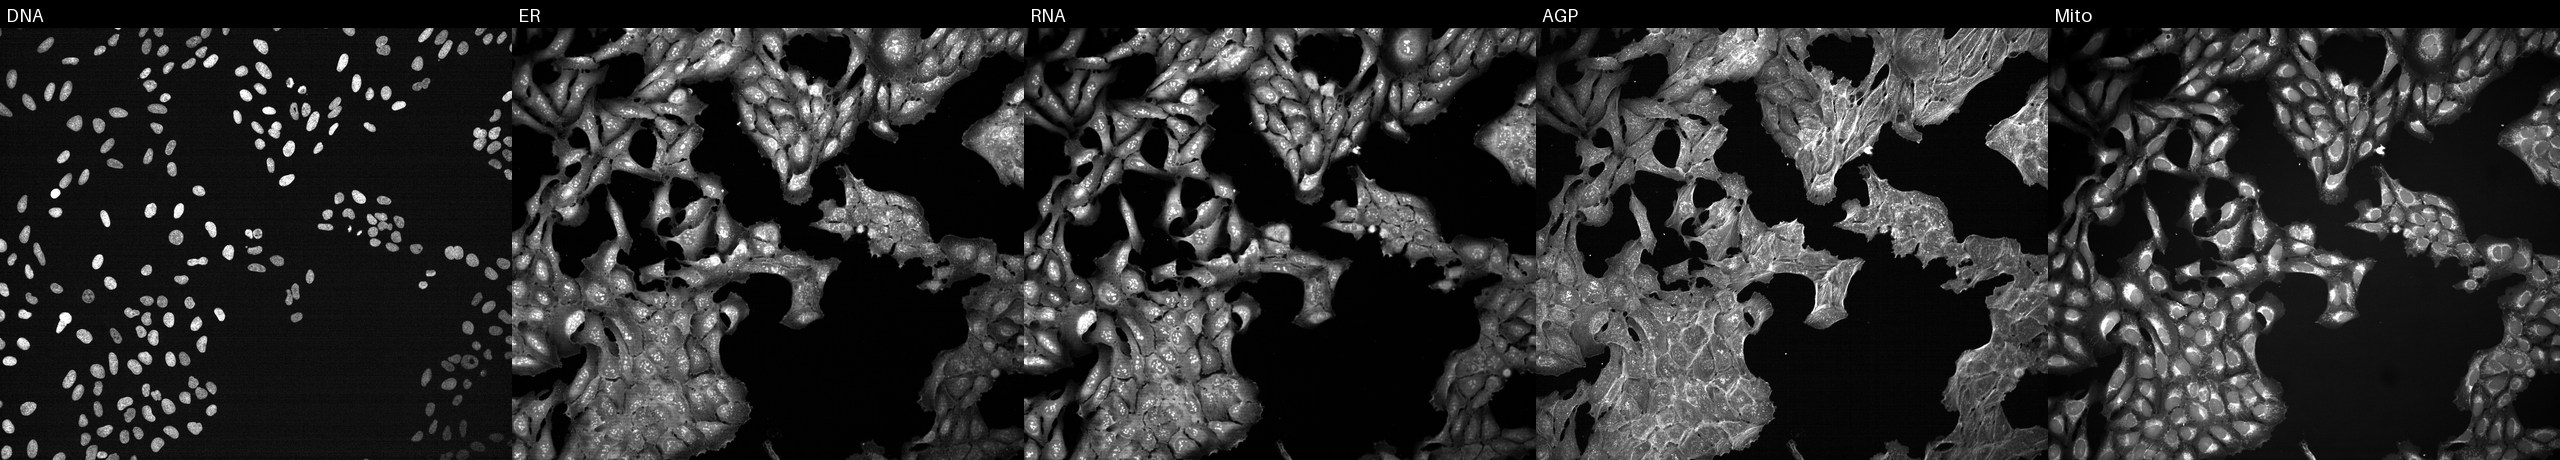
The five panels, left to right, show DNA (nuclei); ER (endoplasmic reticulum); RNA (nucleoli and cytoplasmic RNA); AGP (actin cytoskeleton, Golgi, and plasma membrane); Mito (mitochondria). U2OS osteosarcoma cells treated with DMSO vehicle only (negative control) (JUMP id JCP2022_033924). Cell Painting assay, JUMP-CP dataset.